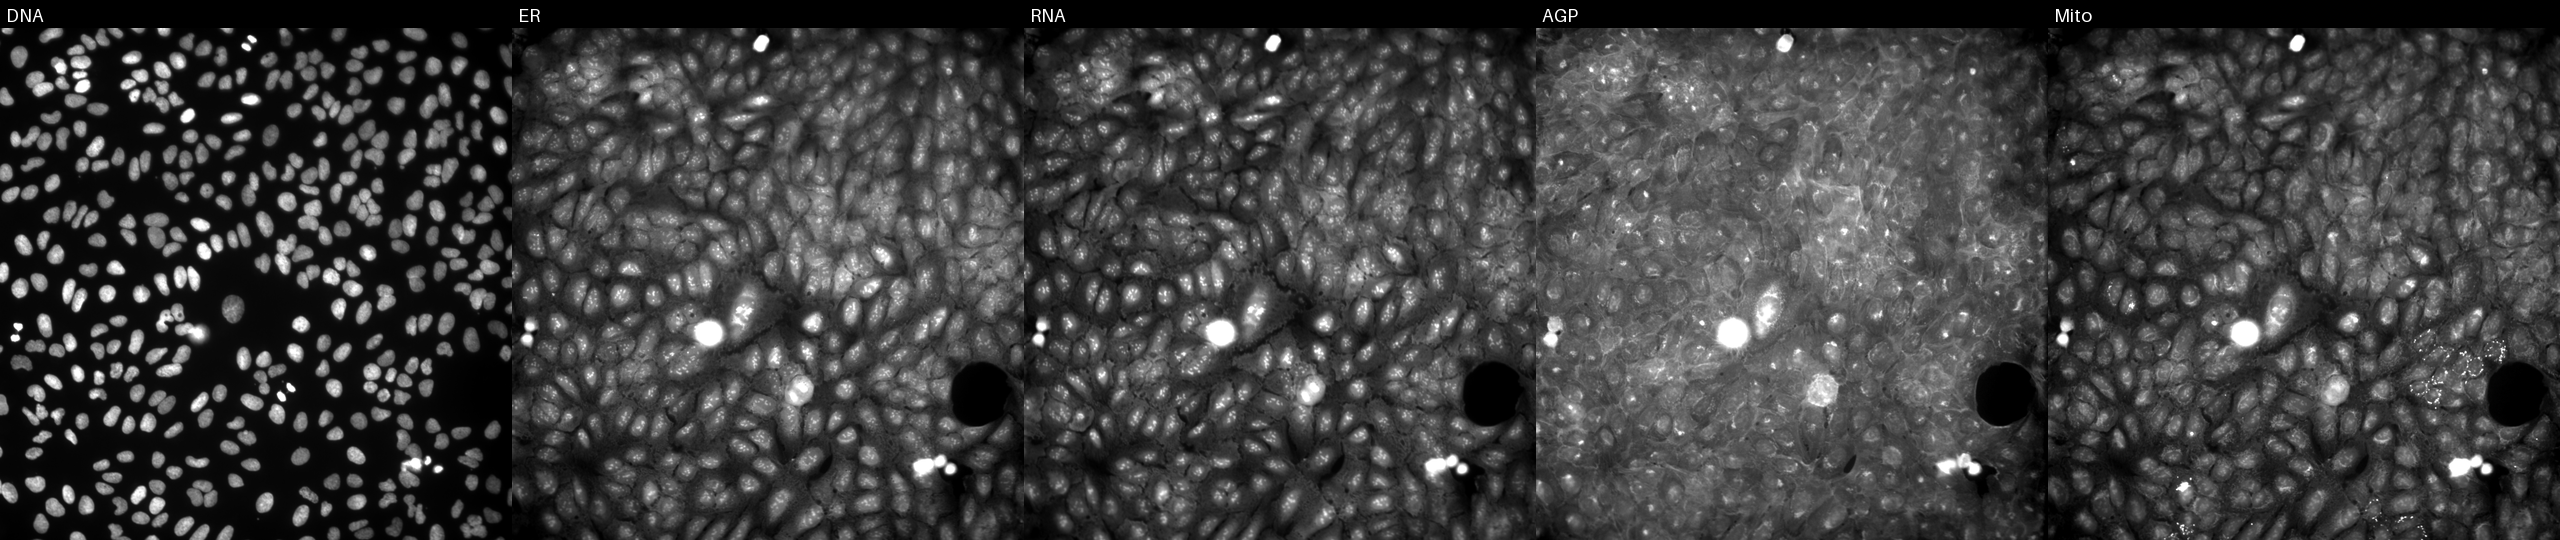
U2OS cells, Cell Painting assay, treated with a small-molecule compound (InChIKey QAQBAPIQYPTZTH-UHFFFAOYSA-N) [SMILES: C=CCN1C(=O)C(O)(CC(=O)c2ccccc2)c2ccccc21]. From left to right: DNA, ER, RNA, AGP, and Mito. Each panel is percentile-stretched 16-bit fluorescence. Source 9, plate GR00003381, well AA16.